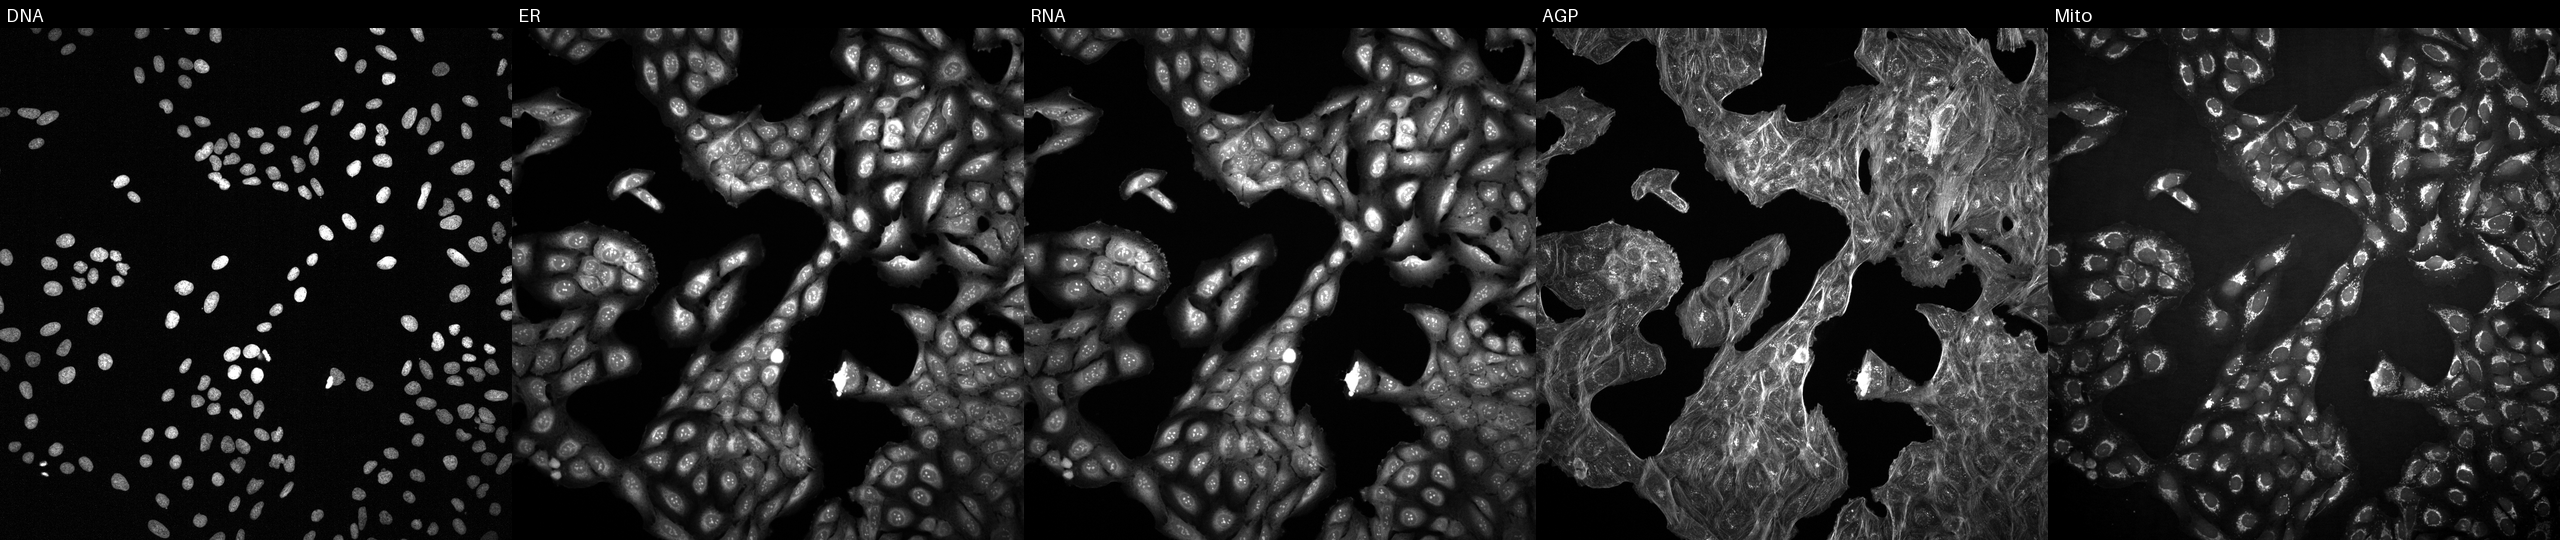
Five-channel Cell Painting image of U2OS cells exposed to a small-molecule compound (InChIKey BNFRJXLZYUTIII-UHFFFAOYSA-N) [SMILES: Cc1cc(C)cc(NC(=O)Cc2ccc(OC(C)(C)C(=O)O)cc2)c1] (JUMP id JCP2022_007419). Panels show, left to right, DNA (nuclei); ER (endoplasmic reticulum); RNA (nucleoli and cytoplasmic RNA); AGP (actin cytoskeleton, Golgi, and plasma membrane); Mito (mitochondria). Source 2, plate 1053600674, well F03.